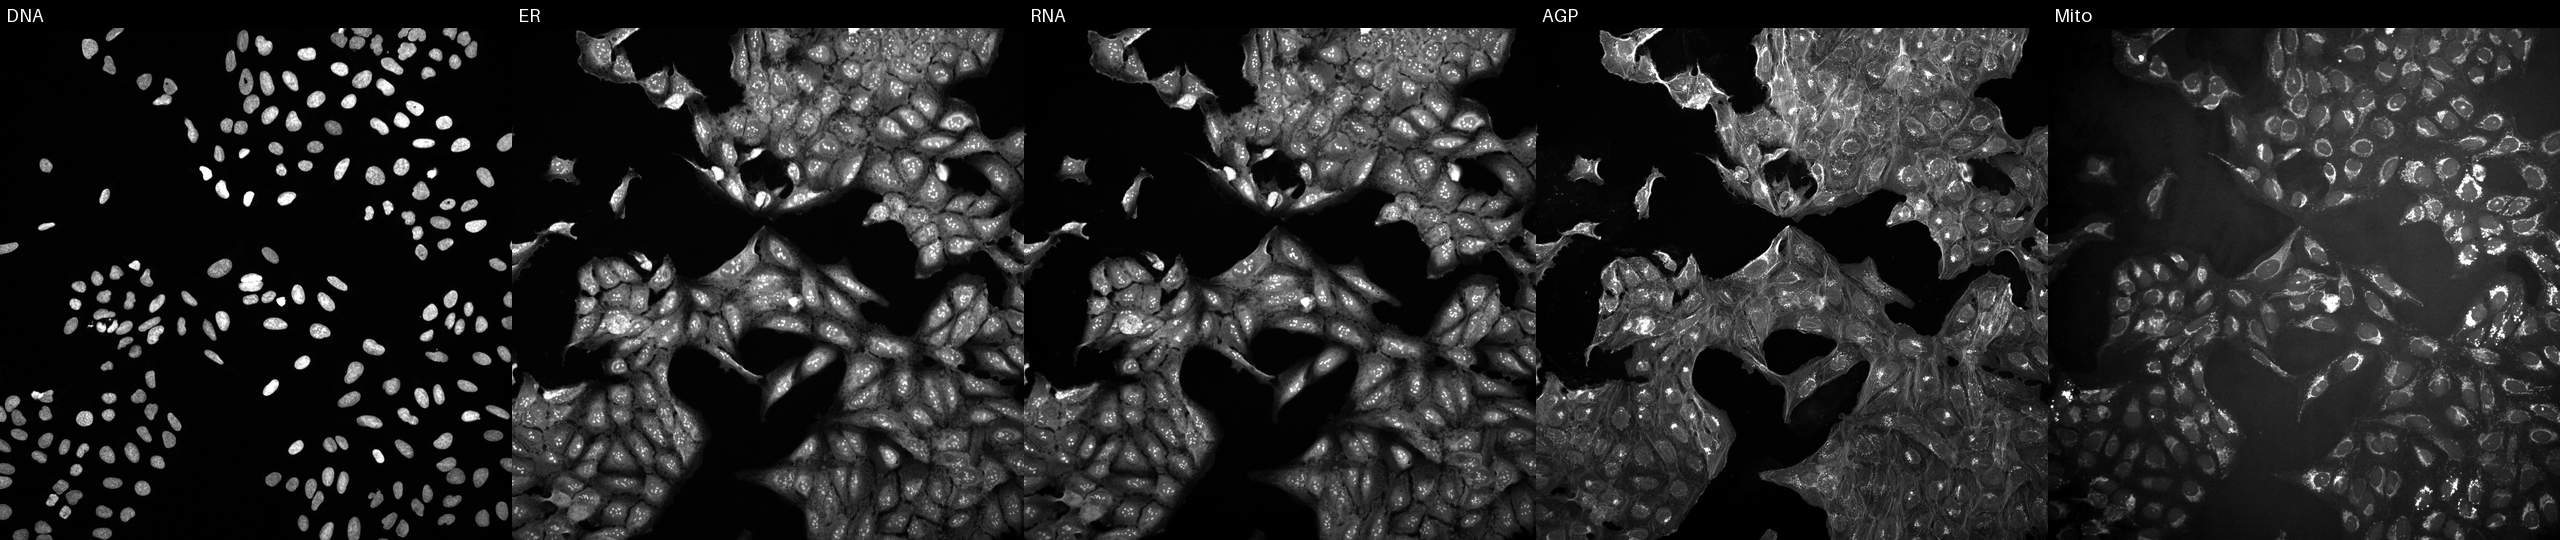
The five panels, left to right, show Hoechst 33342, concanavalin A, SYTO 14, phalloidin and WGA, MitoTracker. U2OS osteosarcoma cells treated with DMSO vehicle only (negative control). Cell Painting assay, JUMP-CP dataset.